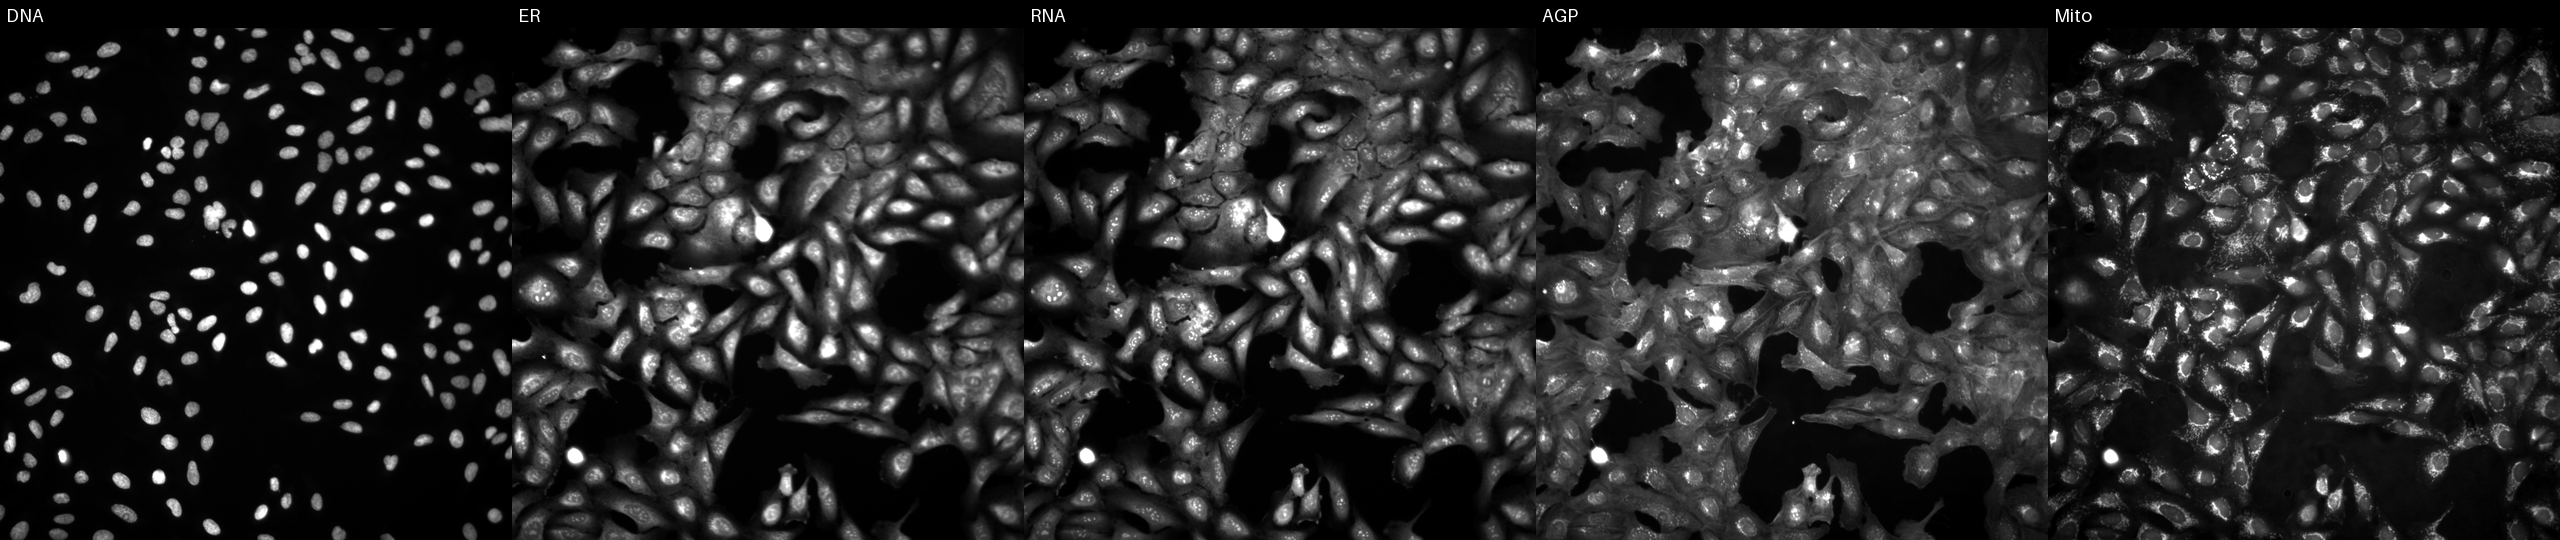
This image strip shows the five Cell Painting channels for a single field of U2OS cells in an empty control well (no perturbation). From left to right: DNA (nuclei); ER (endoplasmic reticulum); RNA (nucleoli and cytoplasmic RNA); AGP (actin cytoskeleton, Golgi, and plasma membrane); Mito (mitochondria).